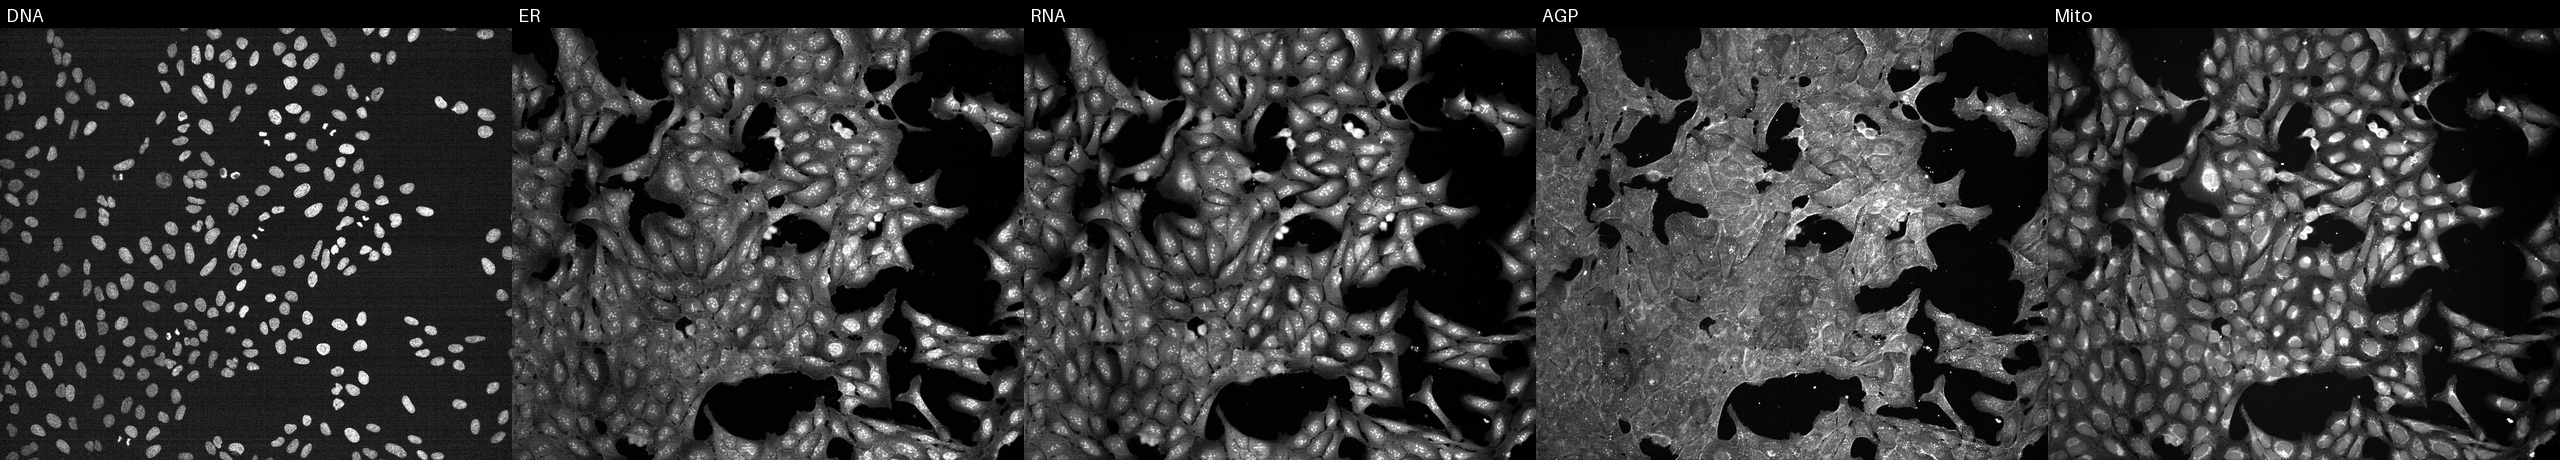
Channels (left→right): Hoechst 33342, concanavalin A, SYTO 14, phalloidin and WGA, MitoTracker. U2OS osteosarcoma cells exposed to DMSO alone as a negative control. Cell Painting assay, JUMP-CP dataset.